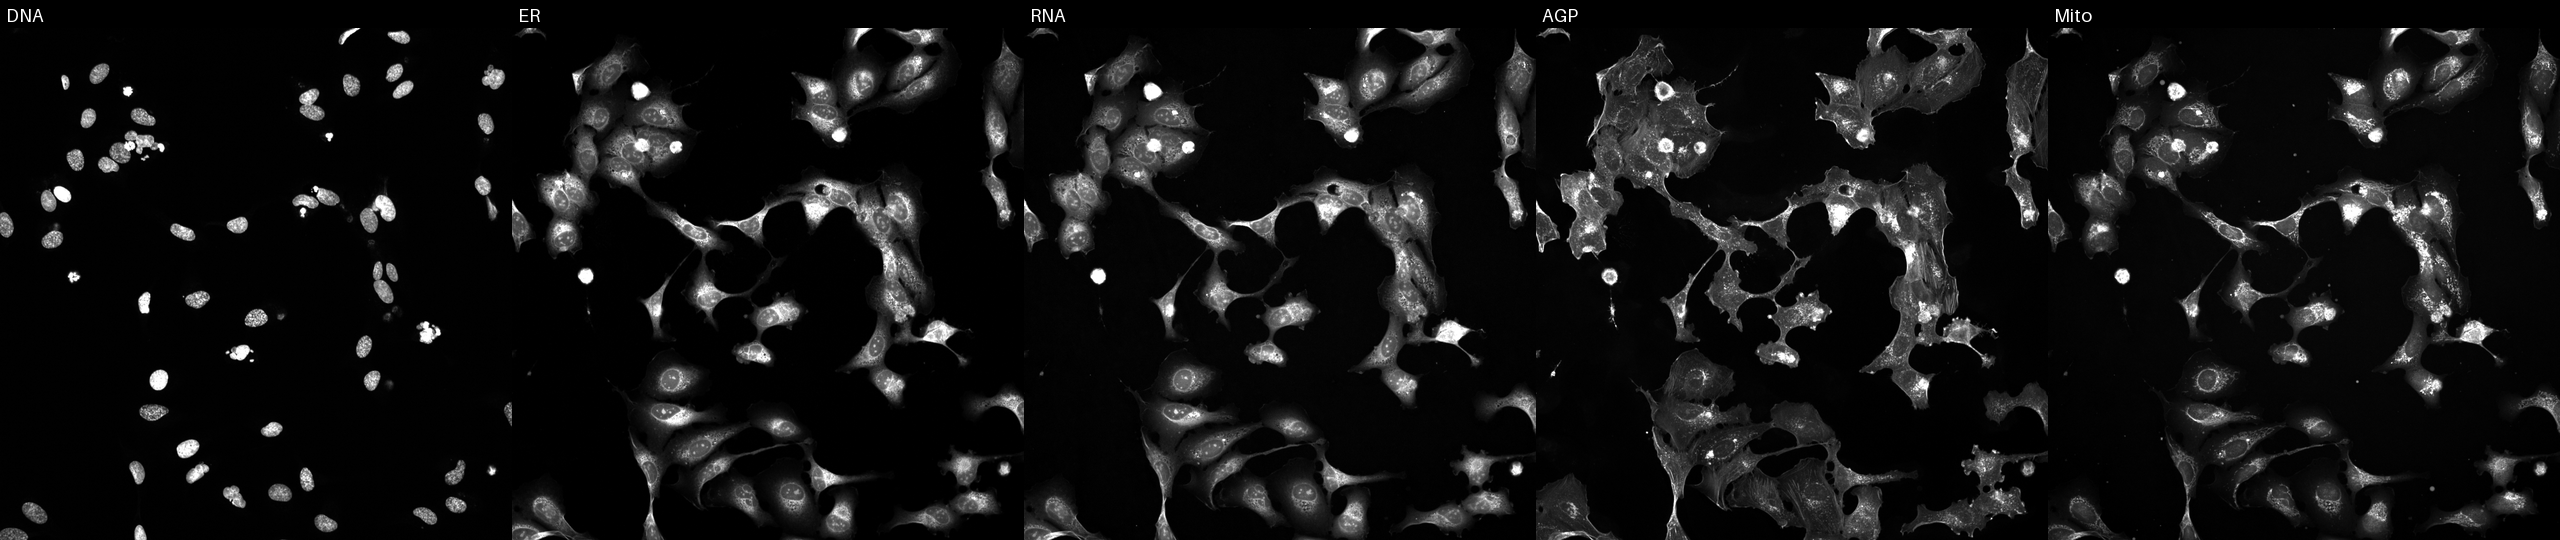
High-content fluorescence microscopy (Cell Painting). Cell line: U2OS. Perturbation: perturbed with a small-molecule compound (InChIKey XQVVPGYIWAGRNI-UHFFFAOYSA-N). Channels (left→right): Hoechst 33342, concanavalin A, SYTO 14, phalloidin and WGA, MitoTracker.